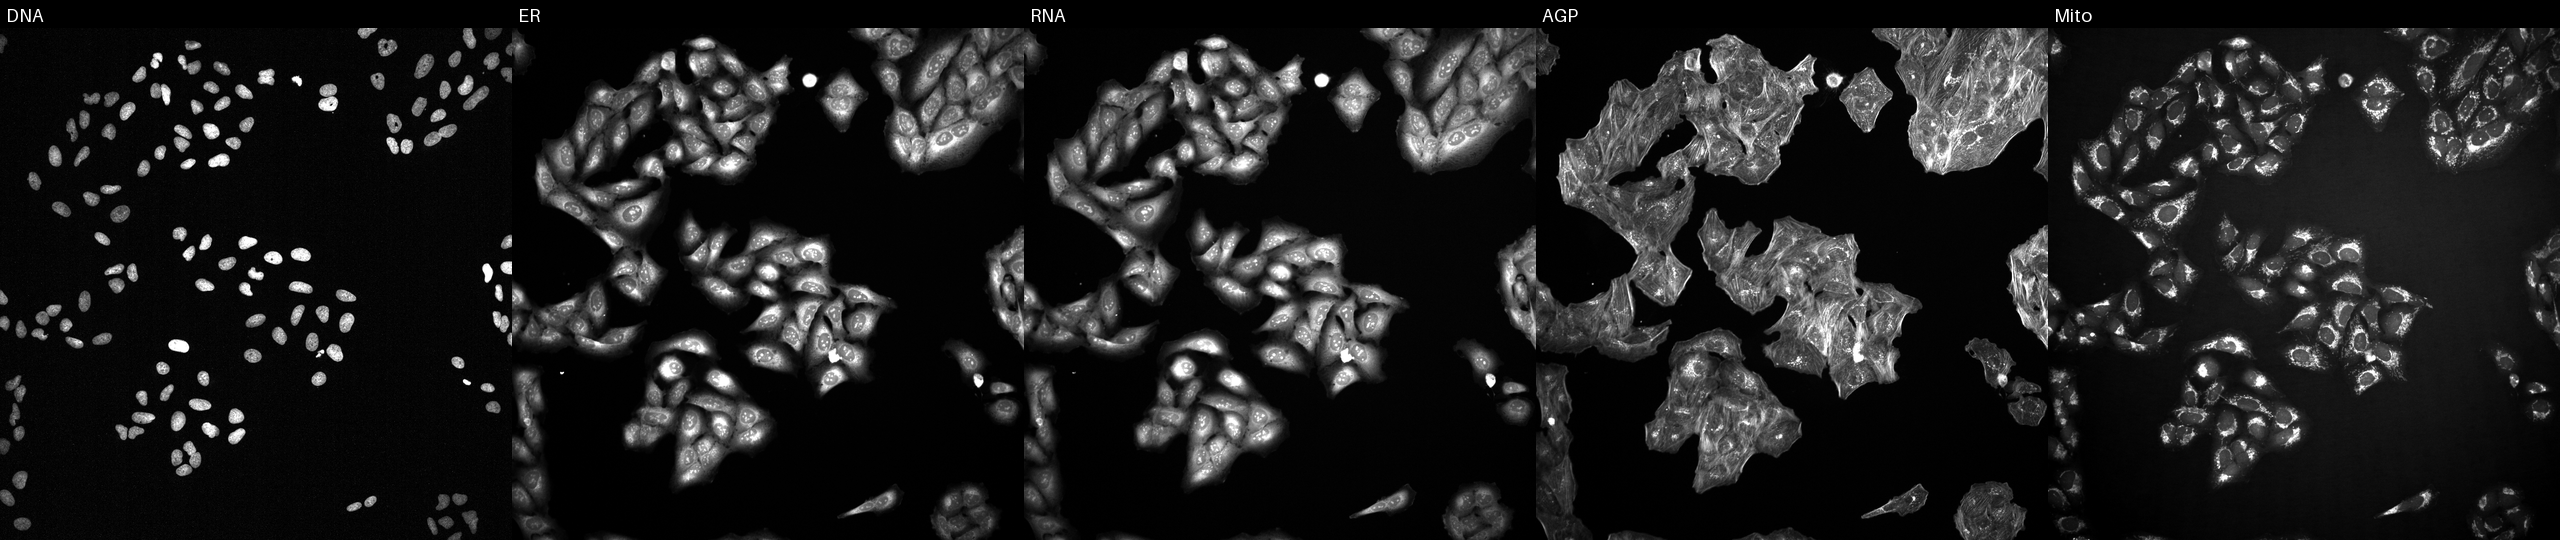
This image strip shows the five Cell Painting channels for a single field of U2OS cells exposed to the positive-control compound NVS-PAK1-1 (JUMP id JCP2022_064022). Channels (left→right): DNA, ER, RNA, AGP, and Mito.